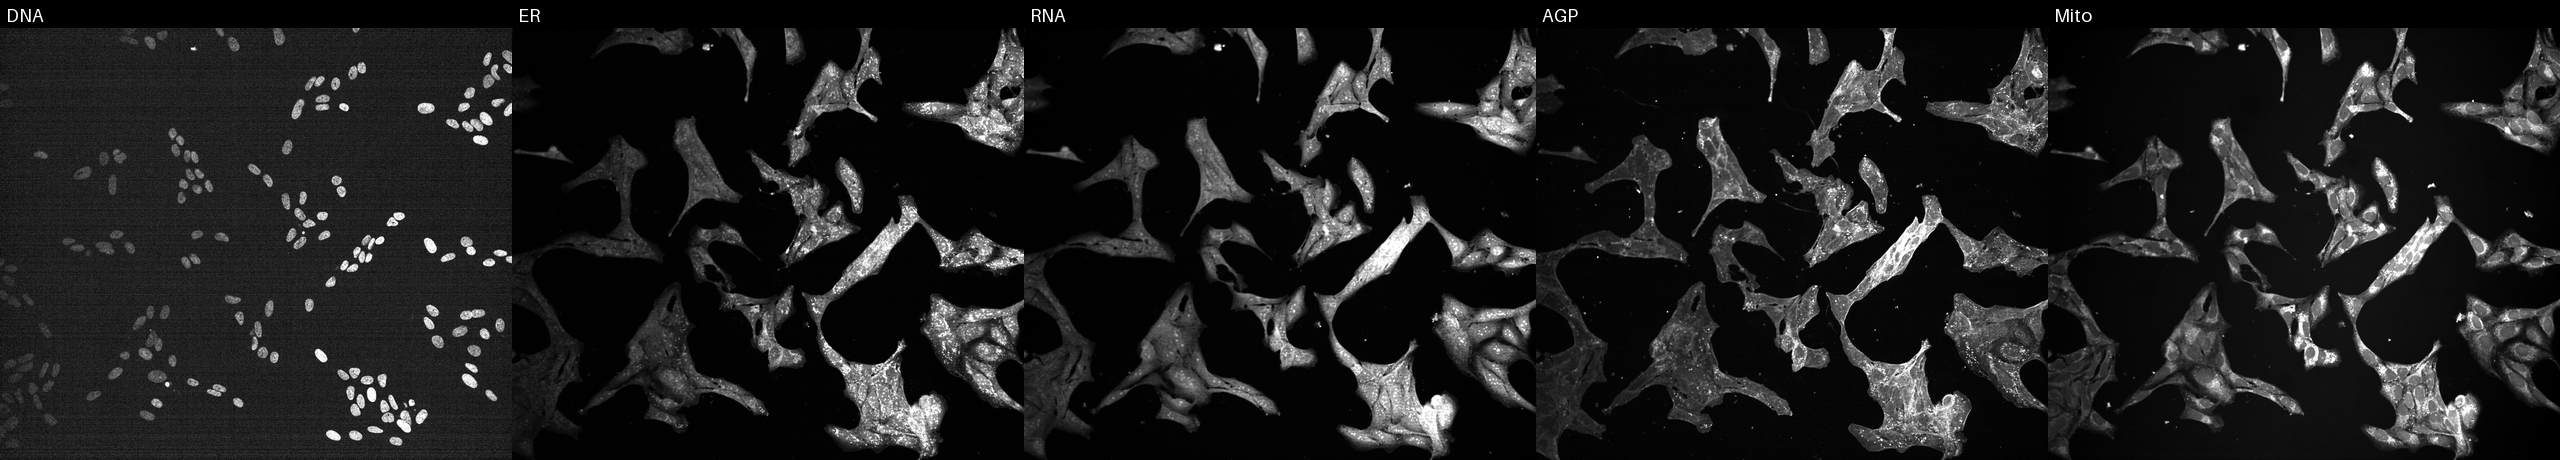
U2OS cells, Cell Painting assay, exposed to a small-molecule compound (InChIKey UXUQIRNFBFRPAC-UHFFFAOYSA-N) (JUMP id JCP2022_092256). From left to right: DNA, ER, RNA, AGP, and Mito. Each panel is percentile-stretched 16-bit fluorescence.